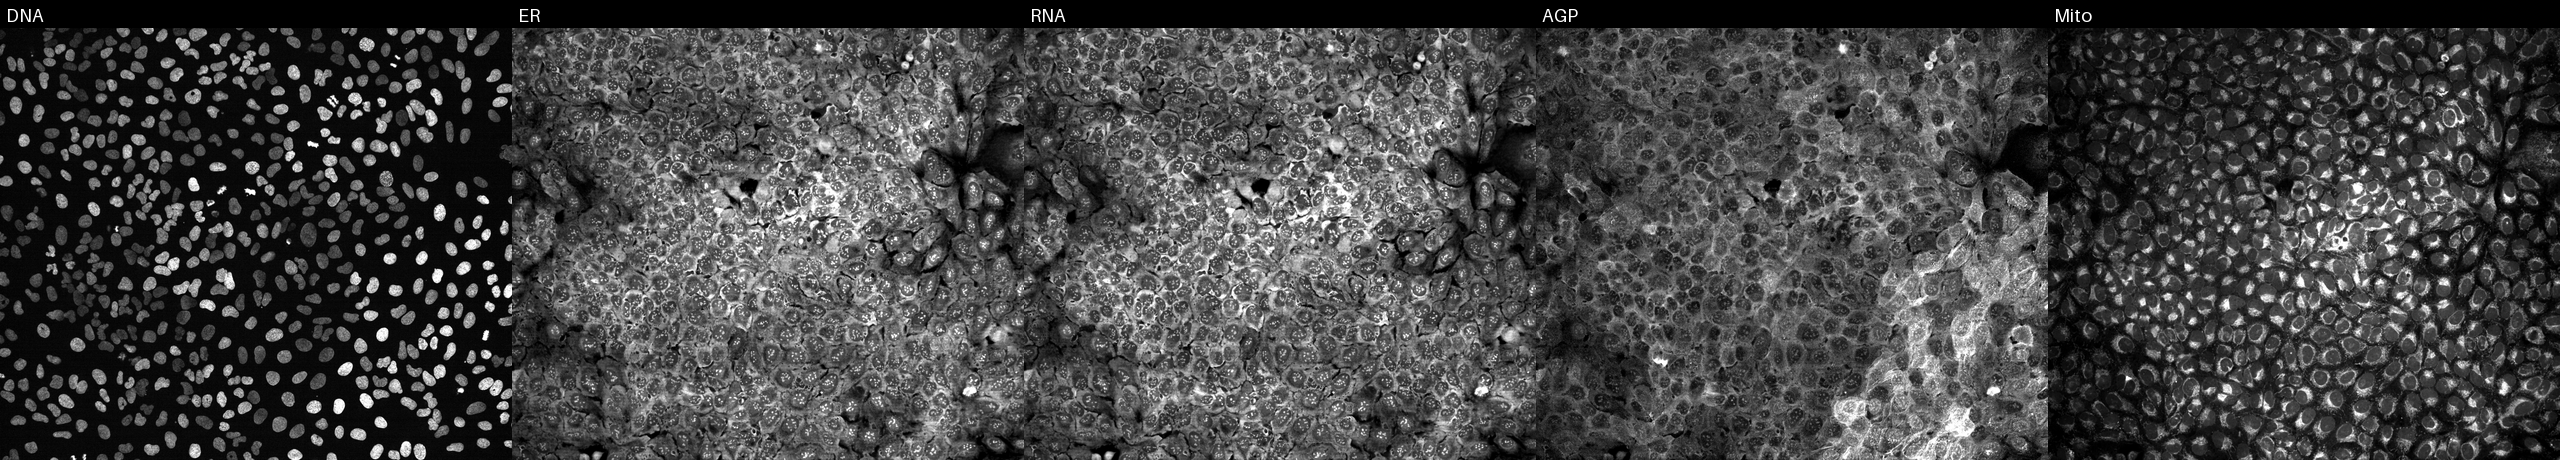
JUMP Cell Painting — CRISPR plate. U2OS cells treated with quinidine (positive-control compound). The five panels, left to right, show Hoechst 33342, concanavalin A, SYTO 14, phalloidin and WGA, MitoTracker.